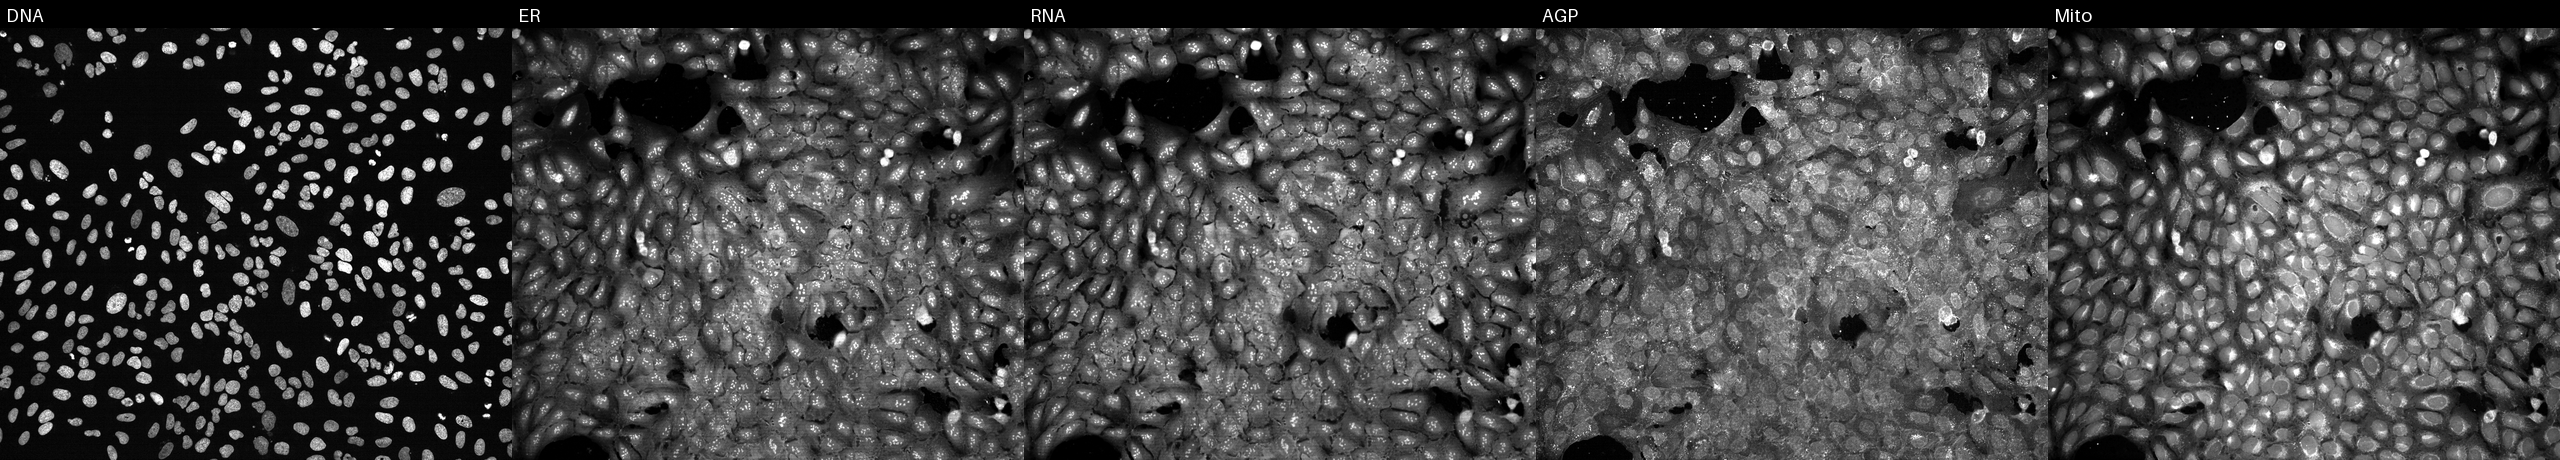
High-content fluorescence microscopy (Cell Painting). Cell line: U2OS. Perturbation: following CRISPR knockout of OVCA2. Channels (left→right): DNA, ER, RNA, AGP, and Mito.